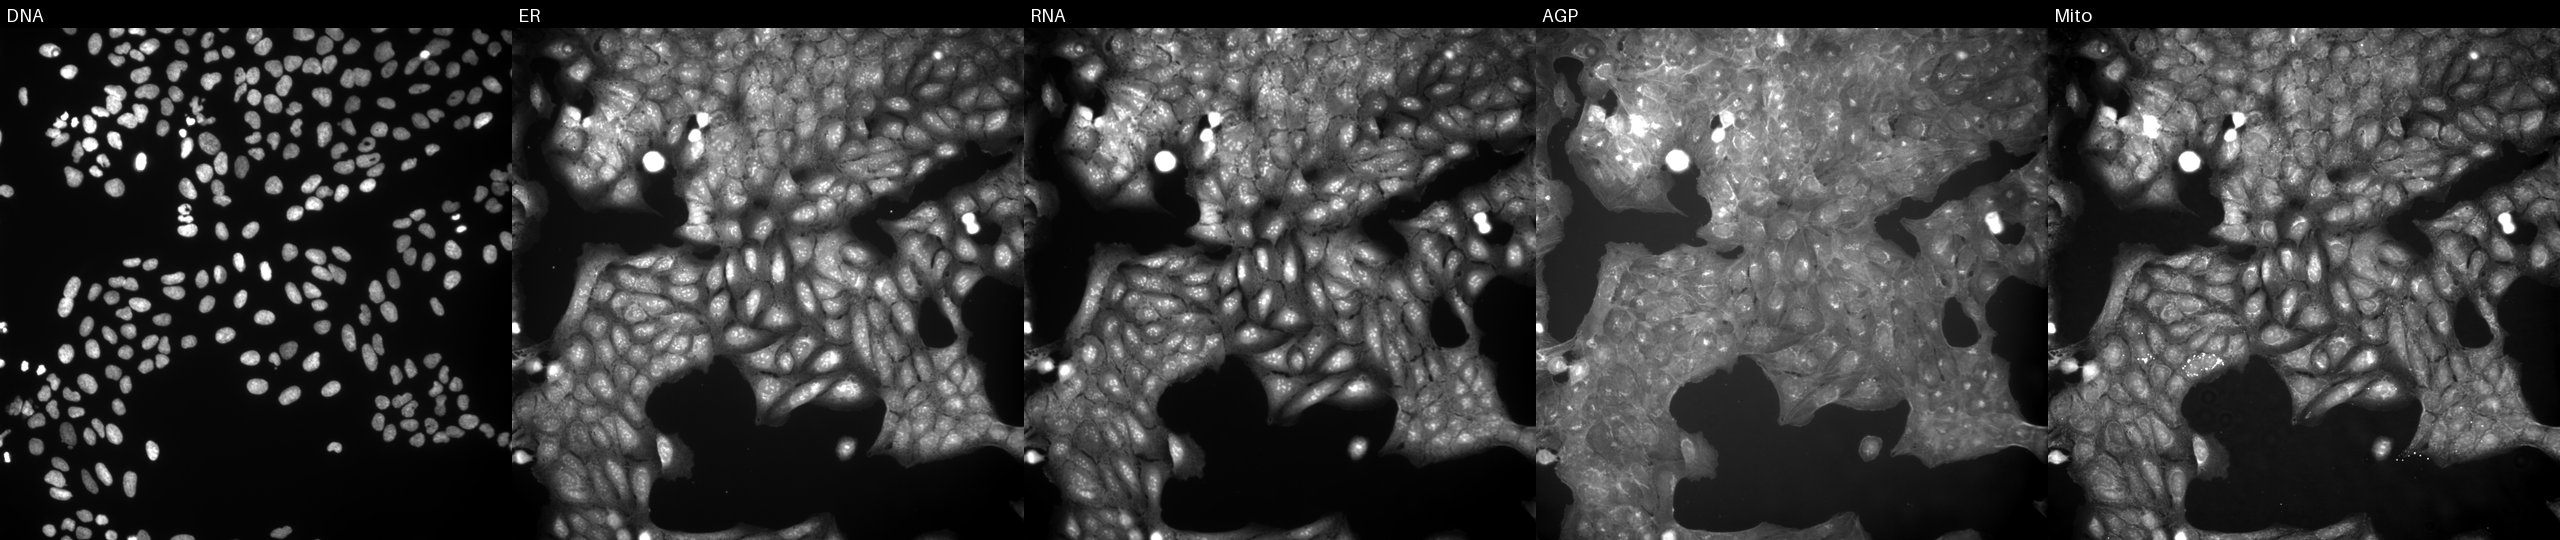
The five panels, left to right, show Hoechst 33342, concanavalin A, SYTO 14, phalloidin and WGA, MitoTracker. U2OS osteosarcoma cells perturbed with a small-molecule compound (InChIKey YERKYBKIMUQJGT-UHFFFAOYSA-N). Cell Painting assay, JUMP-CP dataset. Source 9, plate GR00003381, well C29.